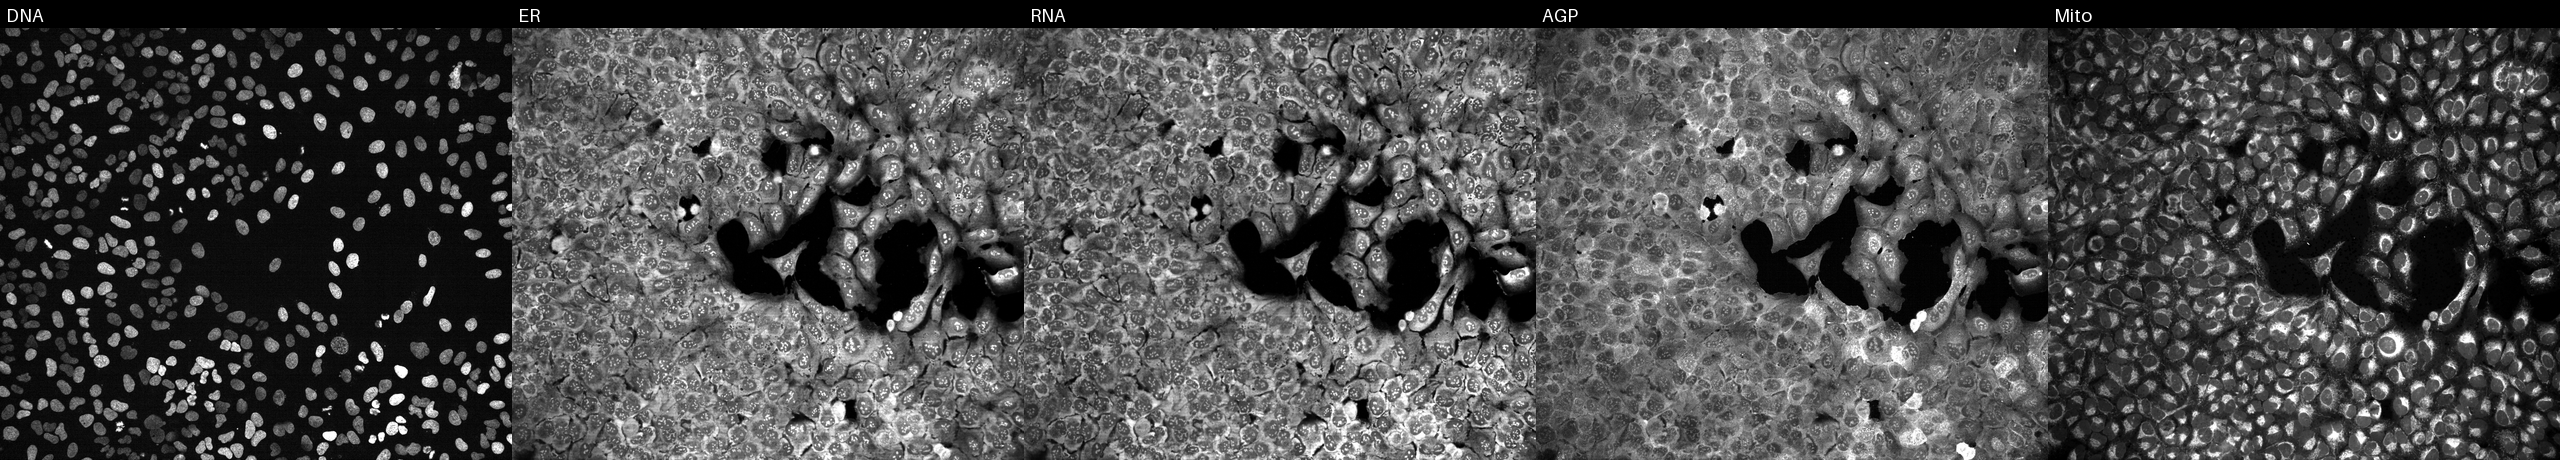
This image strip shows the five Cell Painting channels for a single field of U2OS cells following CRISPR knockout of FAS (JUMP id JCP2022_802273). Channels (left→right): Hoechst 33342, concanavalin A, SYTO 14, phalloidin and WGA, MitoTracker.